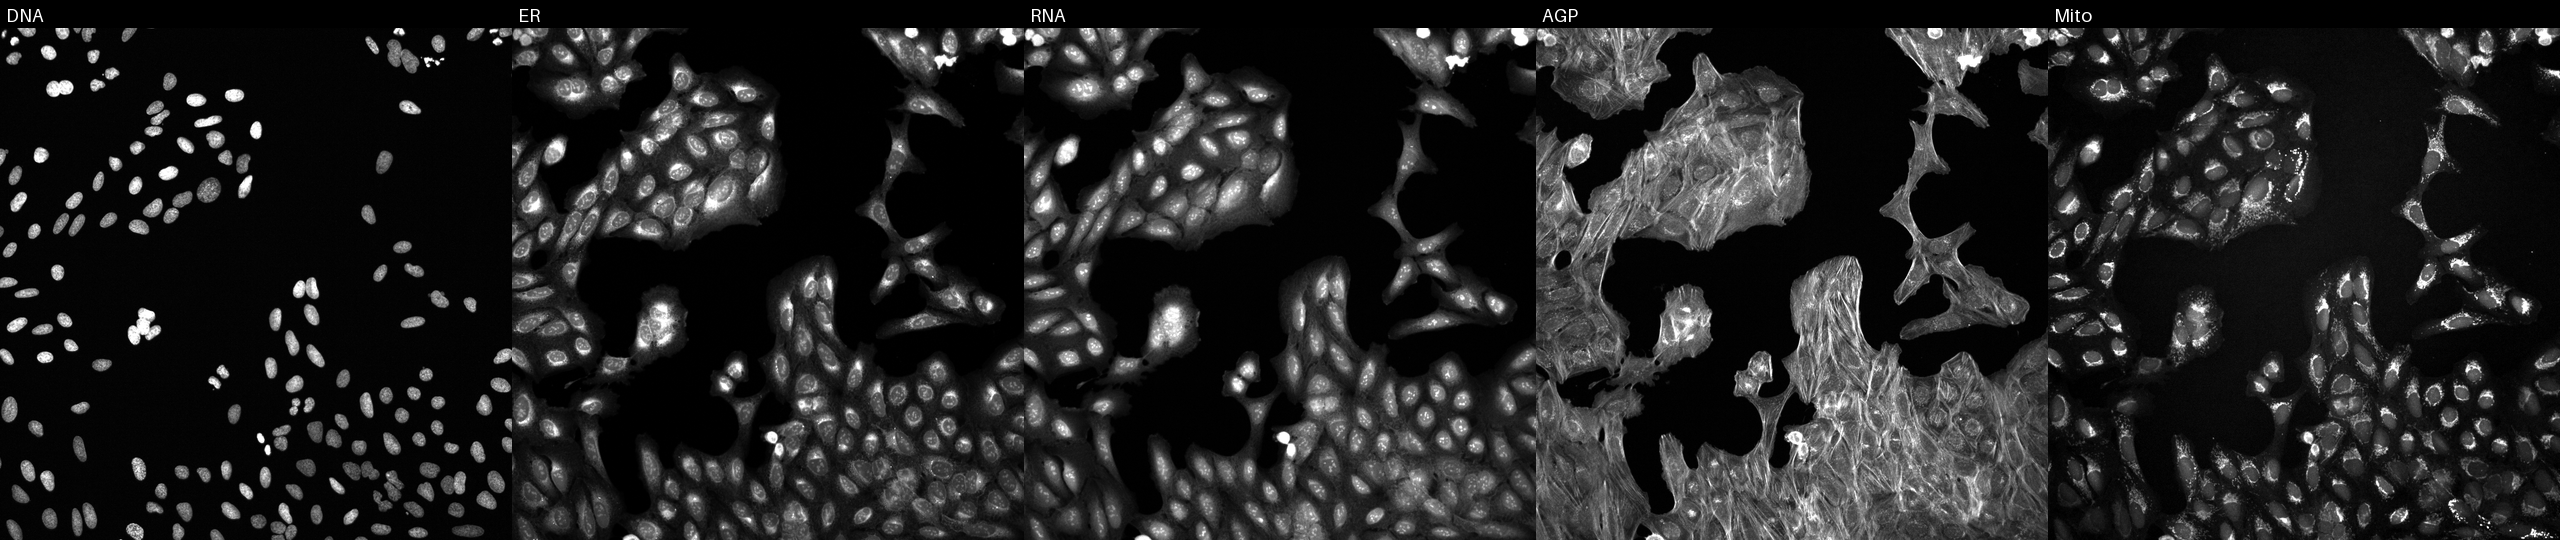
High-content fluorescence microscopy (Cell Painting). Cell line: U2OS. Perturbation: perturbed with a small-molecule compound (JUMP id JCP2022_071544). From left to right: DNA (nuclei); ER (endoplasmic reticulum); RNA (nucleoli and cytoplasmic RNA); AGP (actin cytoskeleton, Golgi, and plasma membrane); Mito (mitochondria). Source 6, plate 110000293082, well B04.